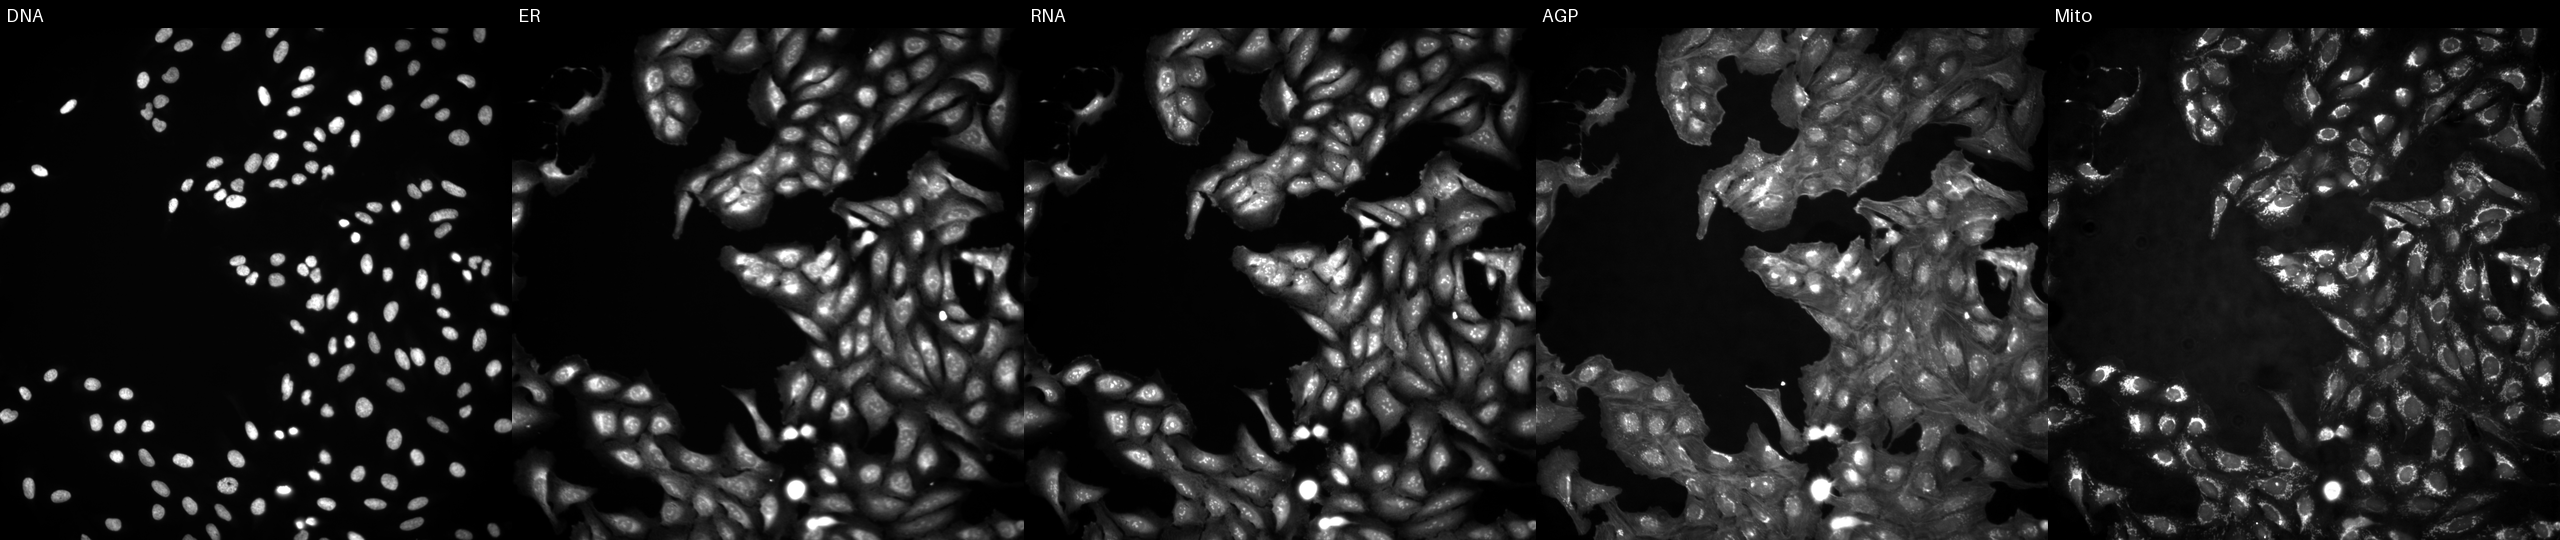
High-content fluorescence microscopy (Cell Painting). Cell line: U2OS. Perturbation: in an empty control well (no perturbation) (JUMP id JCP2022_999999). From left to right: DNA (nuclei); ER (endoplasmic reticulum); RNA (nucleoli and cytoplasmic RNA); AGP (actin cytoskeleton, Golgi, and plasma membrane); Mito (mitochondria).